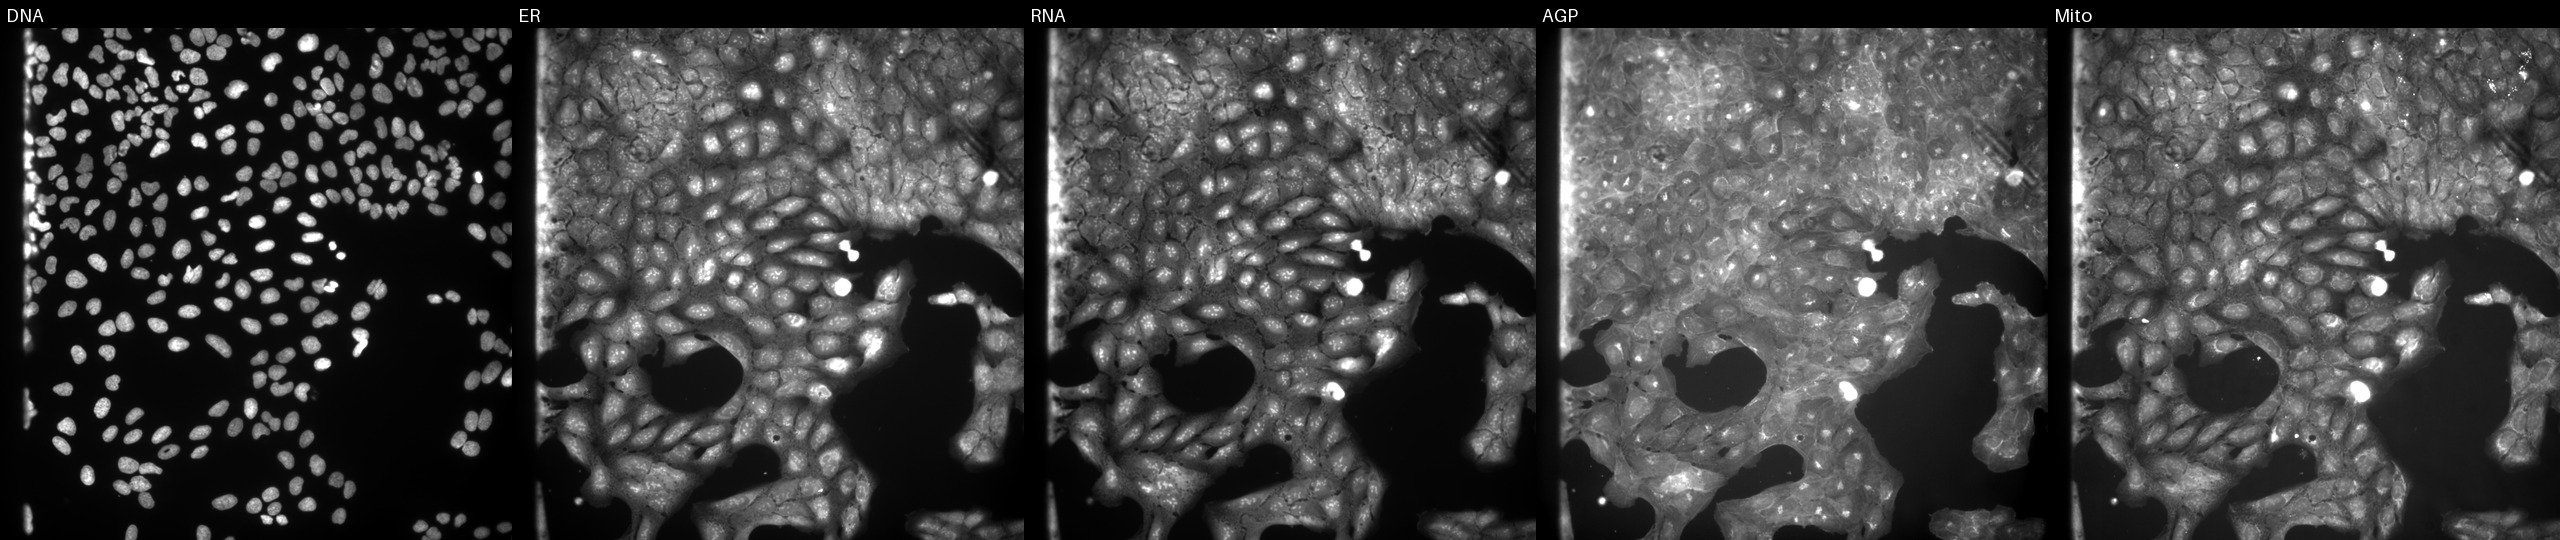
High-content fluorescence microscopy (Cell Painting). Cell line: U2OS. Perturbation: treated with a small-molecule compound (InChIKey UCMMMGUSLOFCGH-UHFFFAOYSA-N). Channels (left→right): DNA, ER, RNA, AGP, and Mito.